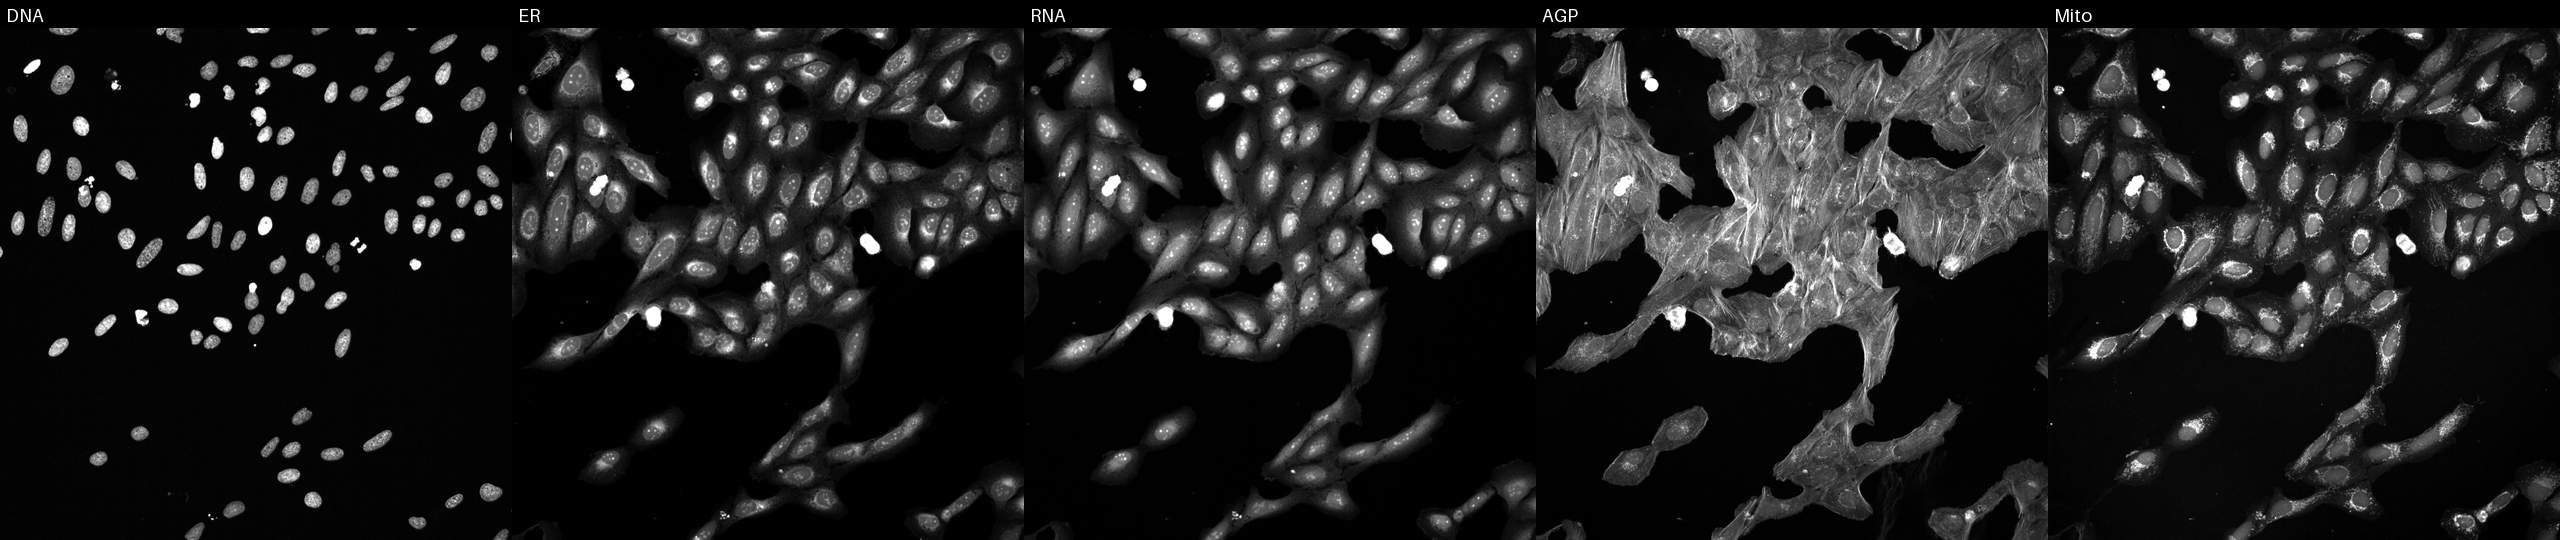
Five-channel Cell Painting image of U2OS cells perturbed with a small-molecule compound (InChIKey OQQVFCKUDYMWGV-UHFFFAOYSA-N) [SMILES: OCc1ccc(-c2nn(Cc3ccccc3)c3ccccc23)o1]. The five panels, left to right, show Hoechst 33342, concanavalin A, SYTO 14, phalloidin and WGA, MitoTracker.